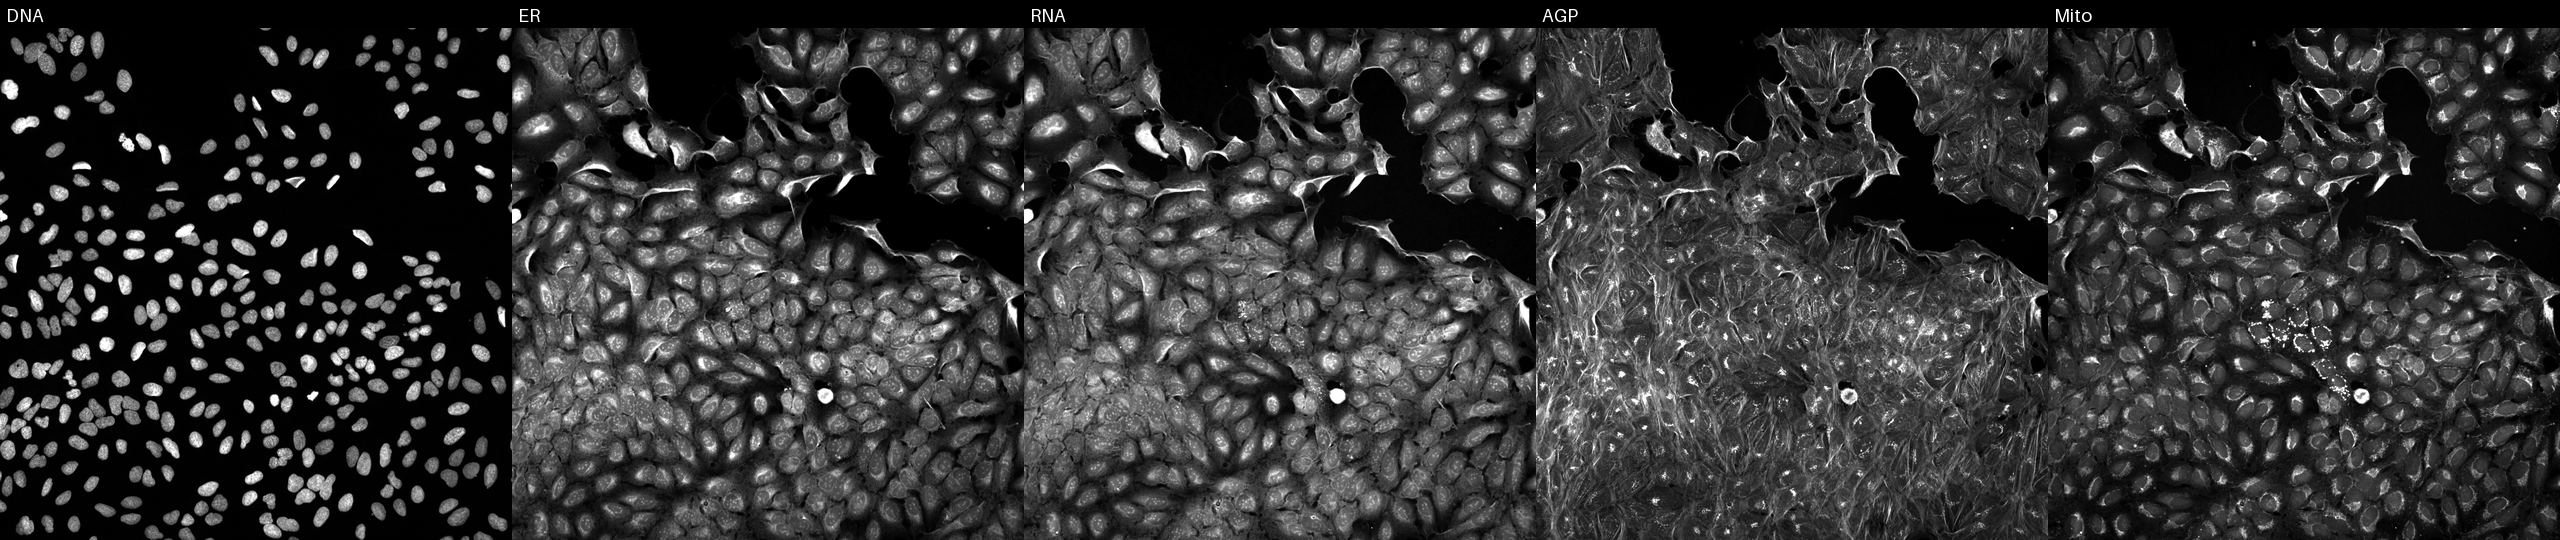
Five-channel Cell Painting image of U2OS cells treated with DMSO vehicle only (negative control). From left to right: Hoechst 33342, concanavalin A, SYTO 14, phalloidin and WGA, MitoTracker.